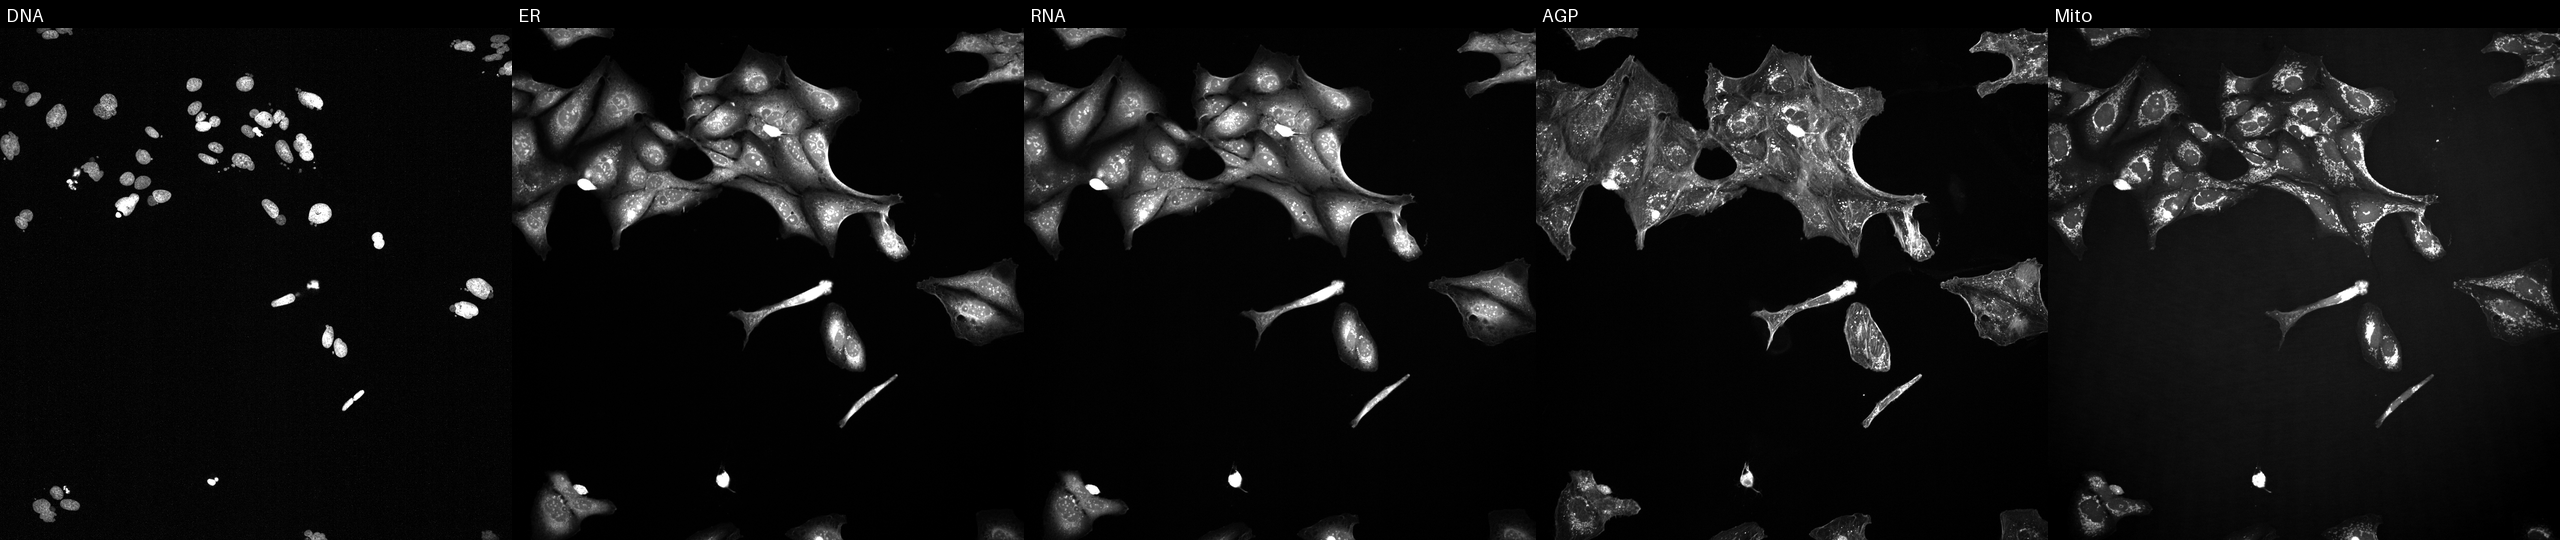
JUMP Cell Painting — TARGET2 plate. U2OS cells treated with a small-molecule compound (InChIKey JOOXLOJCABQBSG-UHFFFAOYSA-N) (JUMP id JCP2022_041139). Panels show, left to right, Hoechst 33342, concanavalin A, SYTO 14, phalloidin and WGA, MitoTracker.